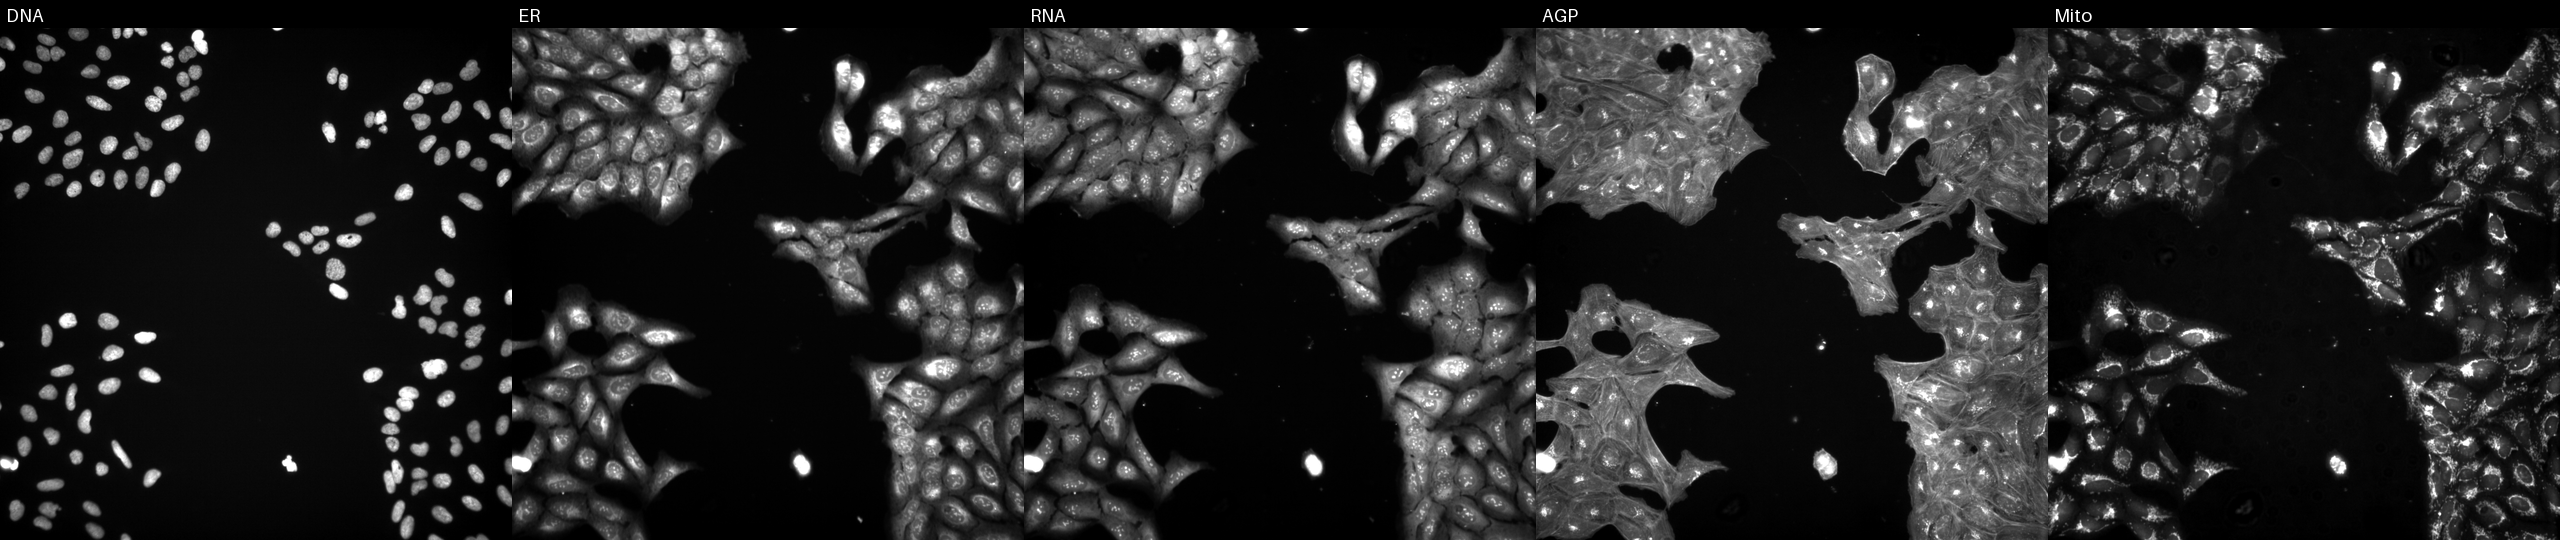
Panels show, left to right, Hoechst 33342, concanavalin A, SYTO 14, phalloidin and WGA, MitoTracker. U2OS osteosarcoma cells in an empty control well (no perturbation) (JUMP id JCP2022_999999). Cell Painting assay, JUMP-CP dataset.